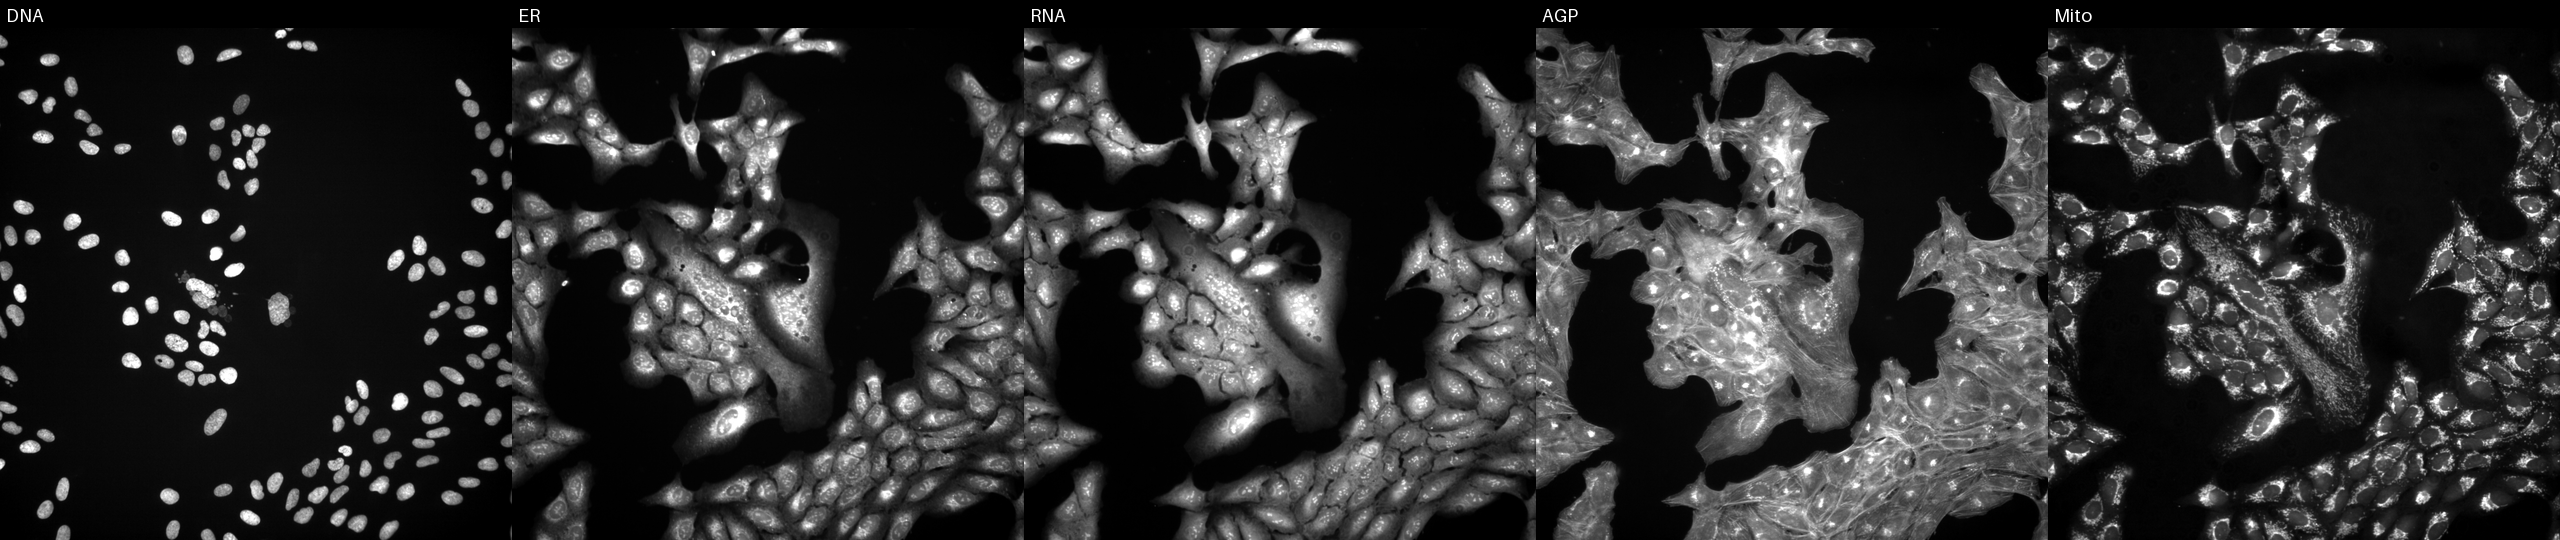
This image strip shows the five Cell Painting channels for a single field of U2OS cells perturbed with a small-molecule compound [SMILES: CC1(C)CNc2cc(NC(=O)c3ccc[nH]c3=NCc3ccncc3)ccc21]. Panels show, left to right, DNA (nuclei); ER (endoplasmic reticulum); RNA (nucleoli and cytoplasmic RNA); AGP (actin cytoskeleton, Golgi, and plasma membrane); Mito (mitochondria). Source 3, plate JCPQC053, well O08.